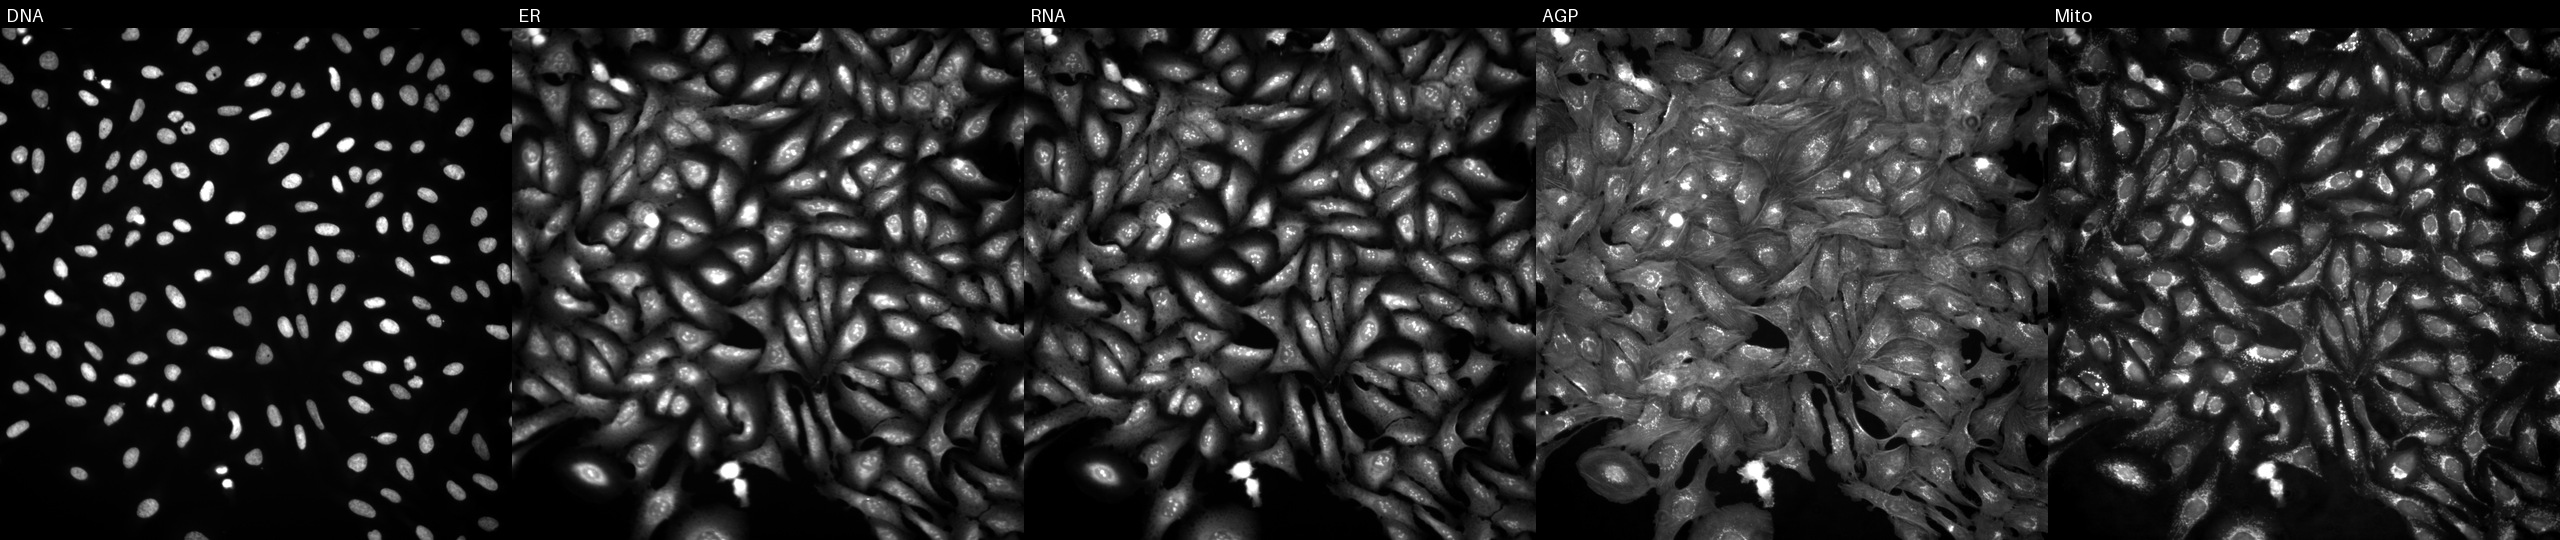
The five panels, left to right, show Hoechst 33342, concanavalin A, SYTO 14, phalloidin and WGA, MitoTracker. U2OS osteosarcoma cells transduced with an ORF construct for FLT3. Cell Painting assay, JUMP-CP dataset. Source 4, plate BR00123945, well A06.